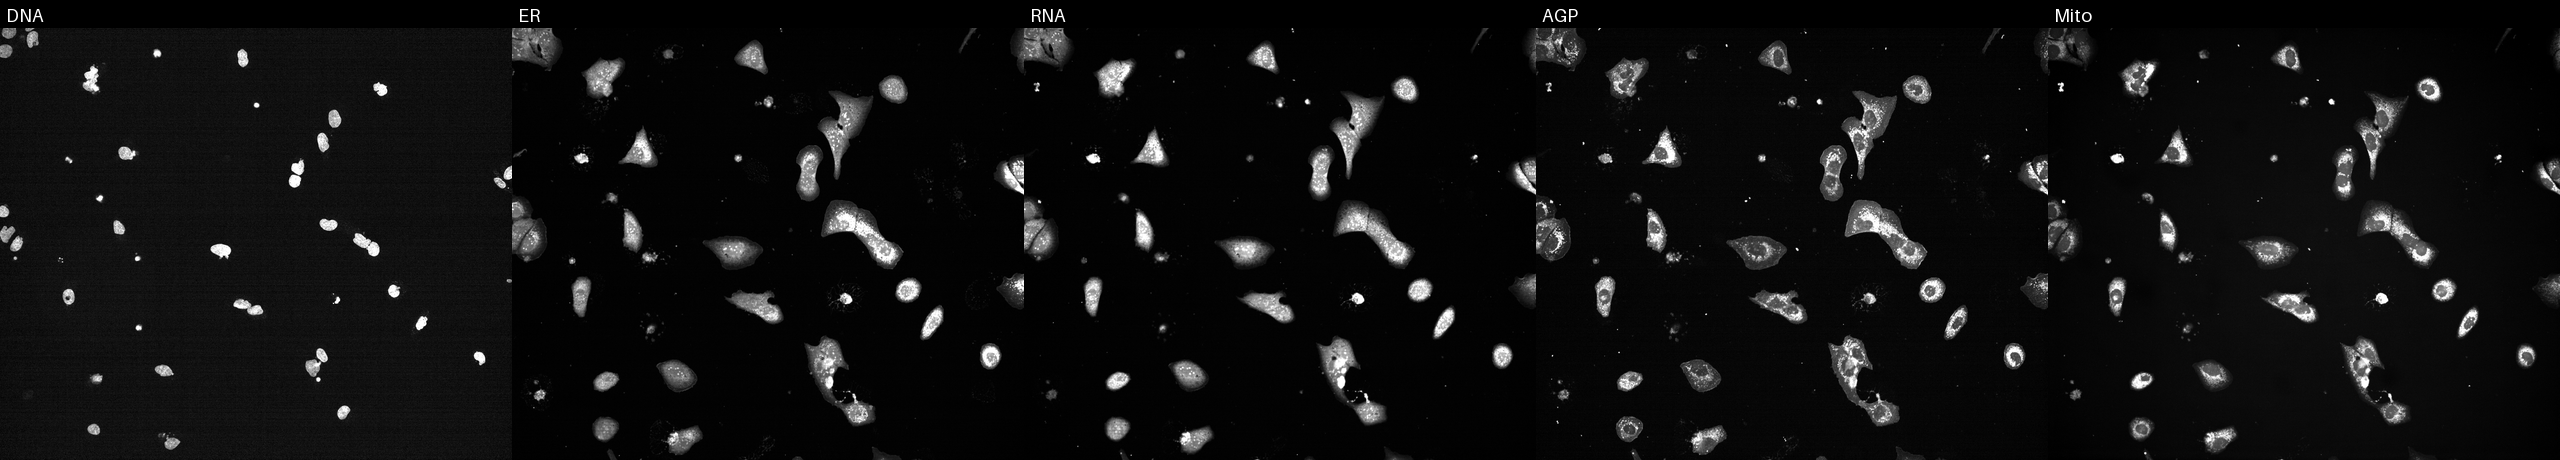
JUMP Cell Painting — TARGET2 plate. U2OS cells exposed to a small-molecule compound (InChIKey QTBWCSQGBMPECM-UHFFFAOYSA-N) (JUMP id JCP2022_075694). Panels show, left to right, DNA (nuclei); ER (endoplasmic reticulum); RNA (nucleoli and cytoplasmic RNA); AGP (actin cytoskeleton, Golgi, and plasma membrane); Mito (mitochondria). Source 7, plate CP2-SC1-25, well K10.